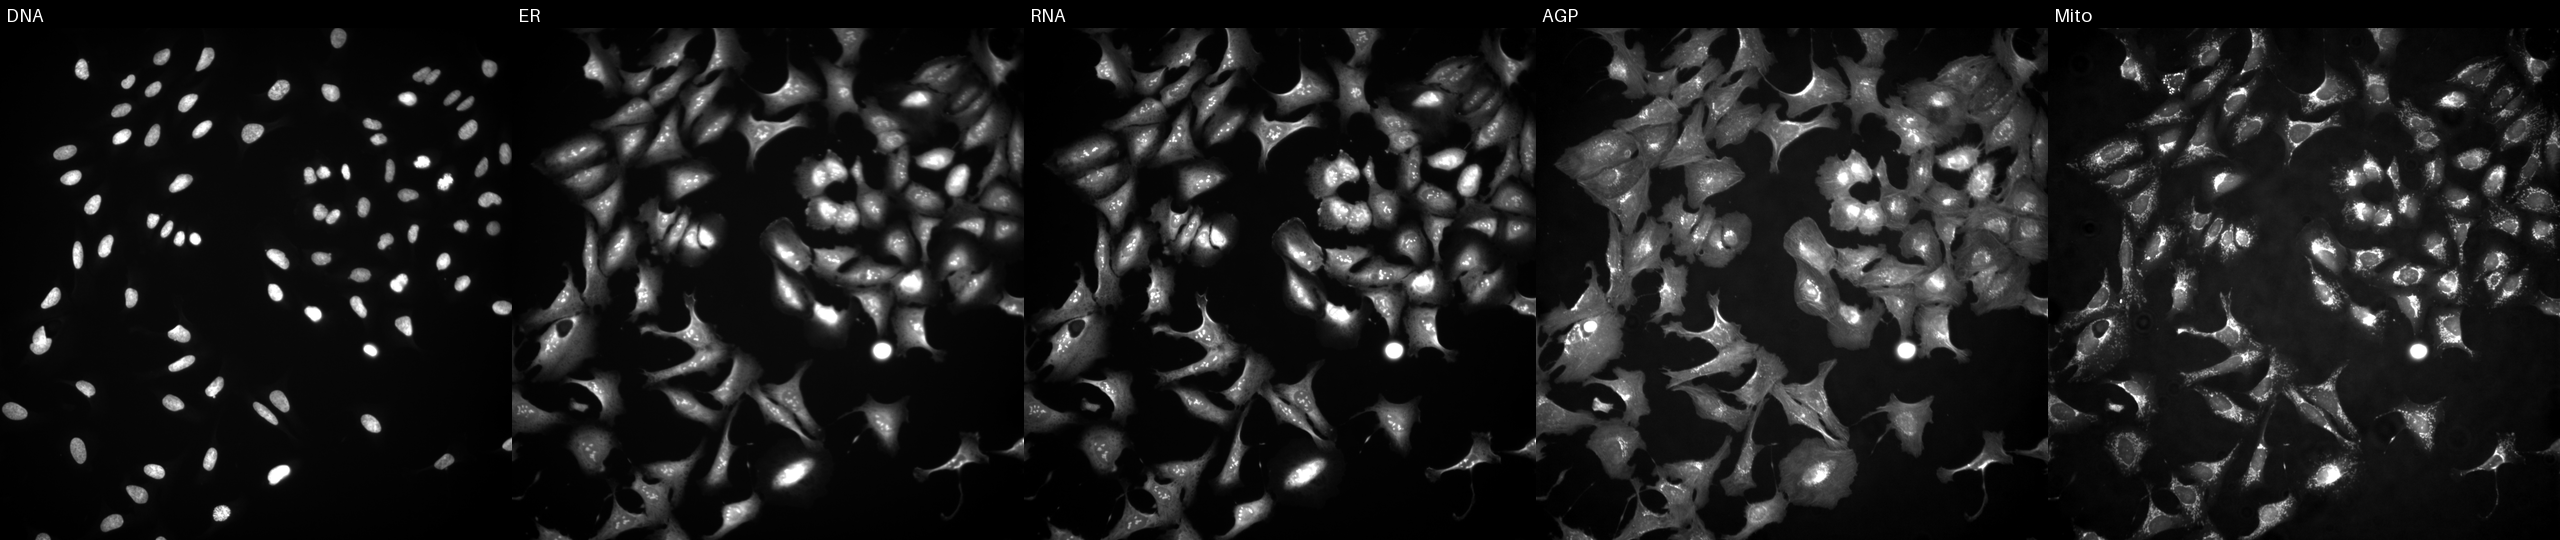
U2OS cells, Cell Painting assay, transduced with an ORF construct for ETS1. From left to right: Hoechst 33342, concanavalin A, SYTO 14, phalloidin and WGA, MitoTracker. Each panel is percentile-stretched 16-bit fluorescence.